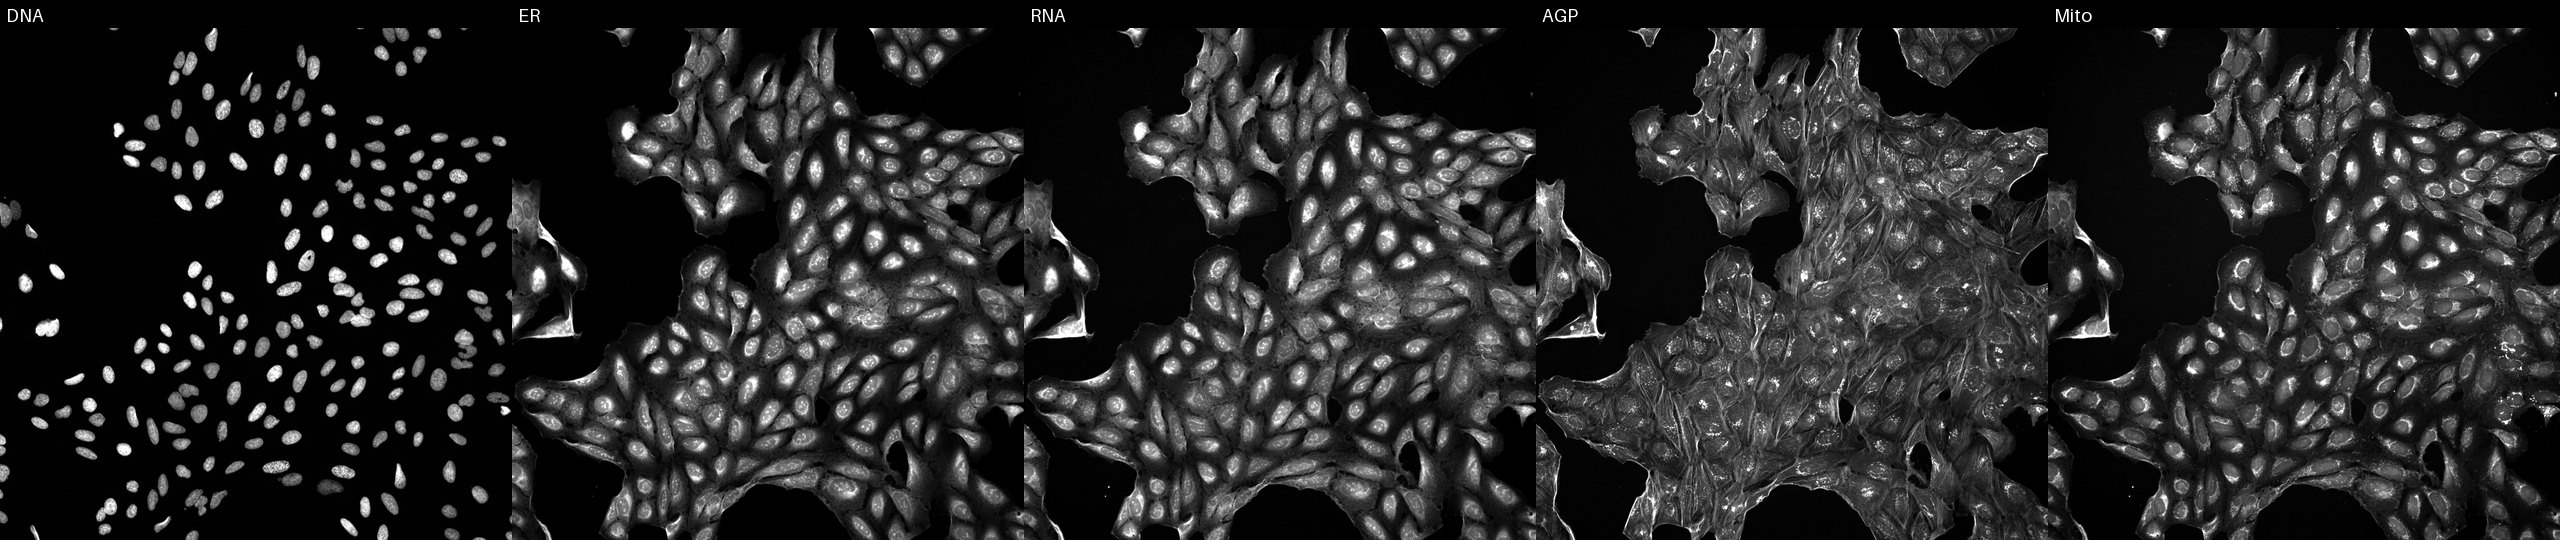
This image strip shows the five Cell Painting channels for a single field of U2OS cells perturbed with a small-molecule compound (InChIKey CQSXHRMOOZDOSM-UHFFFAOYSA-N). From left to right: DNA, ER, RNA, AGP, and Mito.